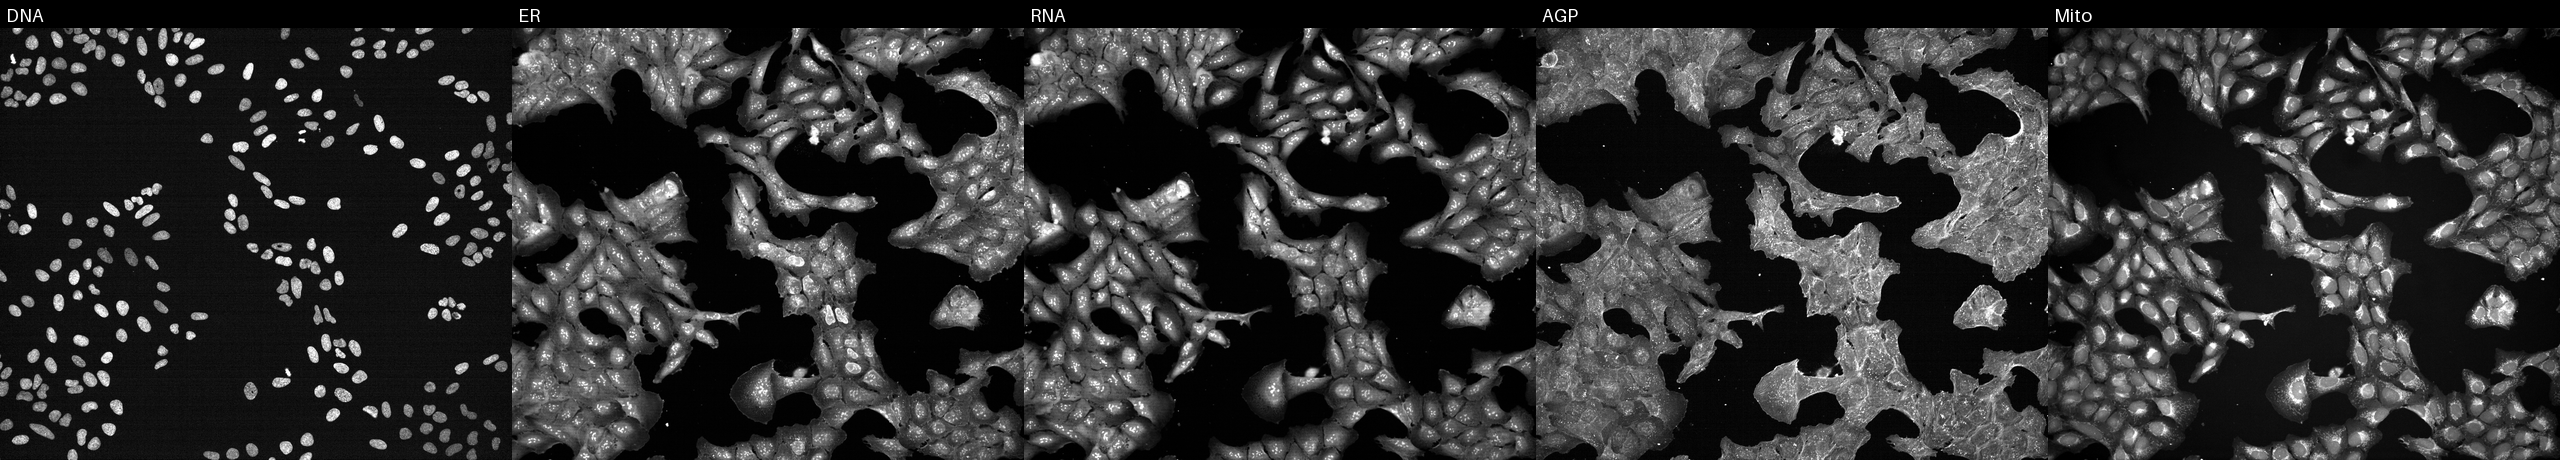
Five-channel Cell Painting image of U2OS cells treated with a small-molecule compound (InChIKey QIHBWVVVRYYYRO-UHFFFAOYSA-N) [SMILES: CC(NC(=O)CCc1nc(=O)c2ccccc2[nH]1)c1ccccc1]. Channels (left→right): Hoechst 33342, concanavalin A, SYTO 14, phalloidin and WGA, MitoTracker. Source 7, plate CP2-SC1-25, well H16.